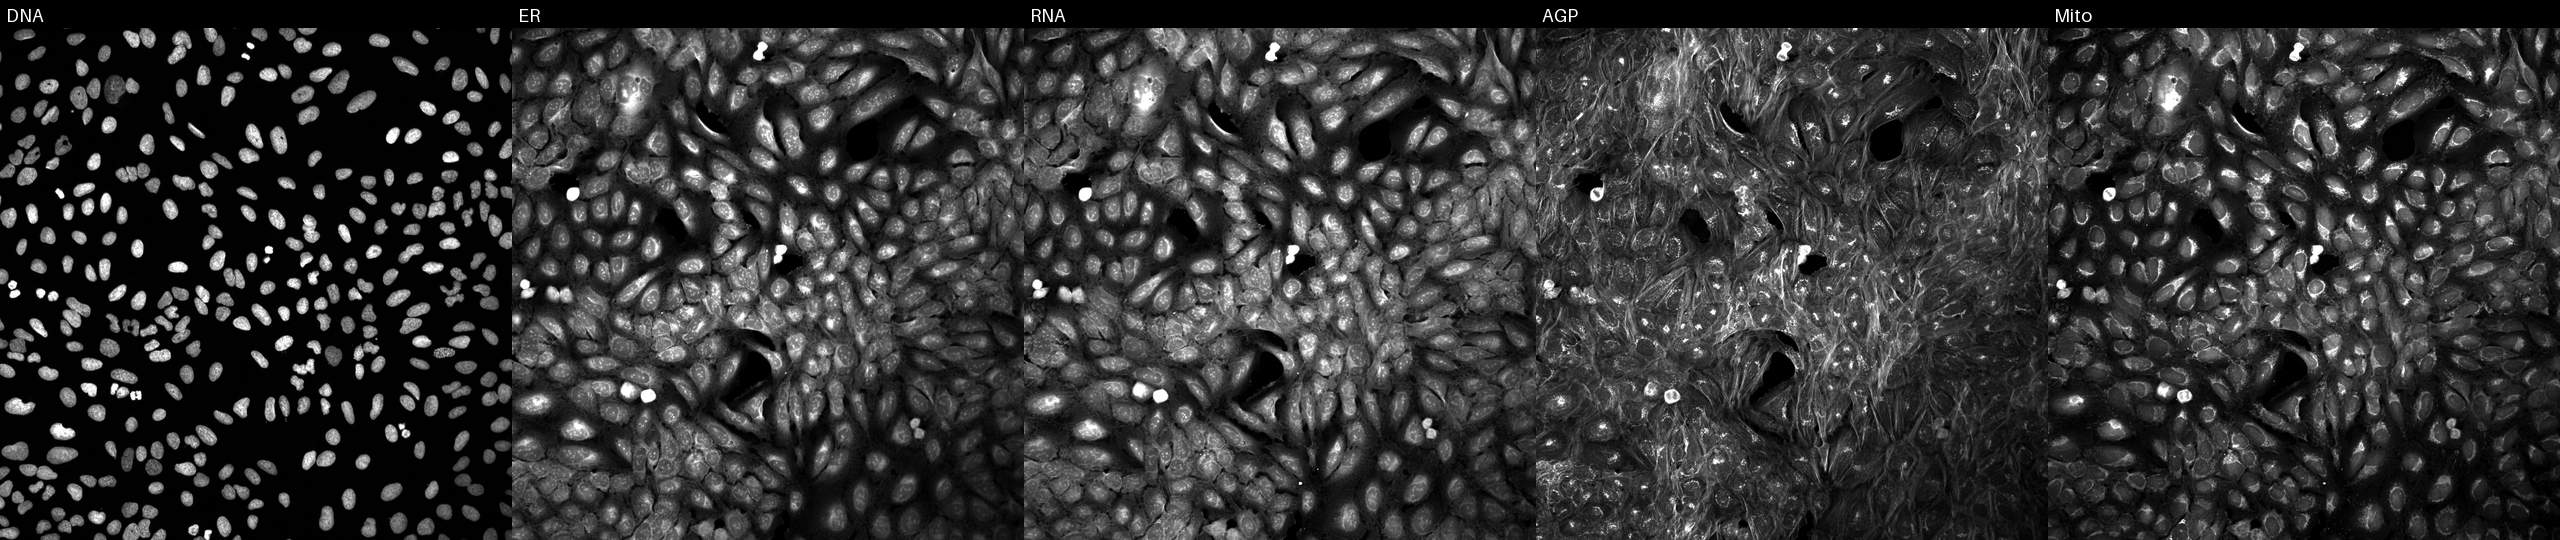
Five-channel Cell Painting image of U2OS cells exposed to DMSO alone as a negative control (JUMP id JCP2022_033924). Channels (left→right): DNA (nuclei); ER (endoplasmic reticulum); RNA (nucleoli and cytoplasmic RNA); AGP (actin cytoskeleton, Golgi, and plasma membrane); Mito (mitochondria).